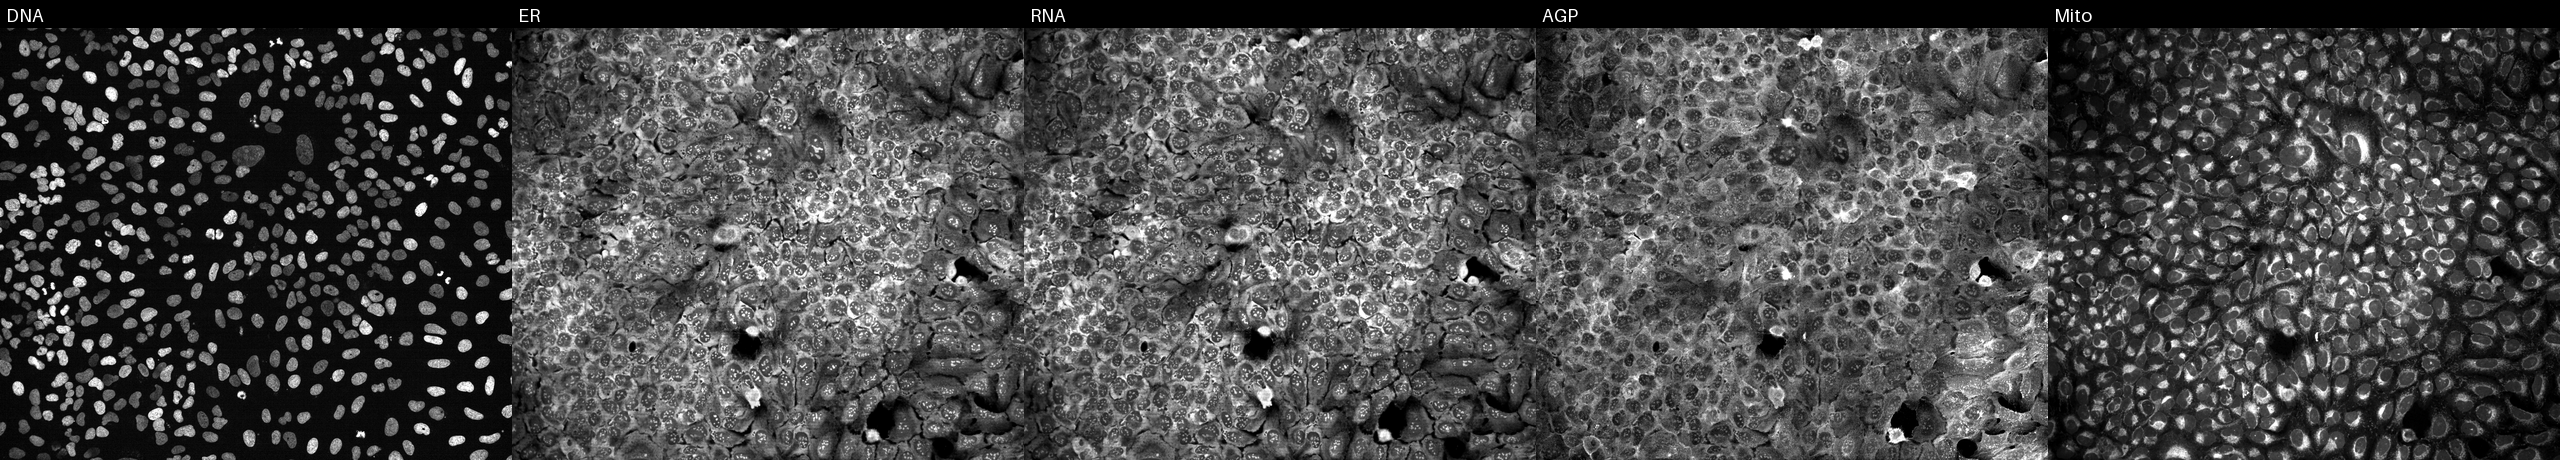
High-content fluorescence microscopy (Cell Painting). Cell line: U2OS. Perturbation: CRISPR-edited to disrupt TUBD1. From left to right: DNA (nuclei); ER (endoplasmic reticulum); RNA (nucleoli and cytoplasmic RNA); AGP (actin cytoskeleton, Golgi, and plasma membrane); Mito (mitochondria). Source 13, plate CP-CC9-R3-02, well F14.